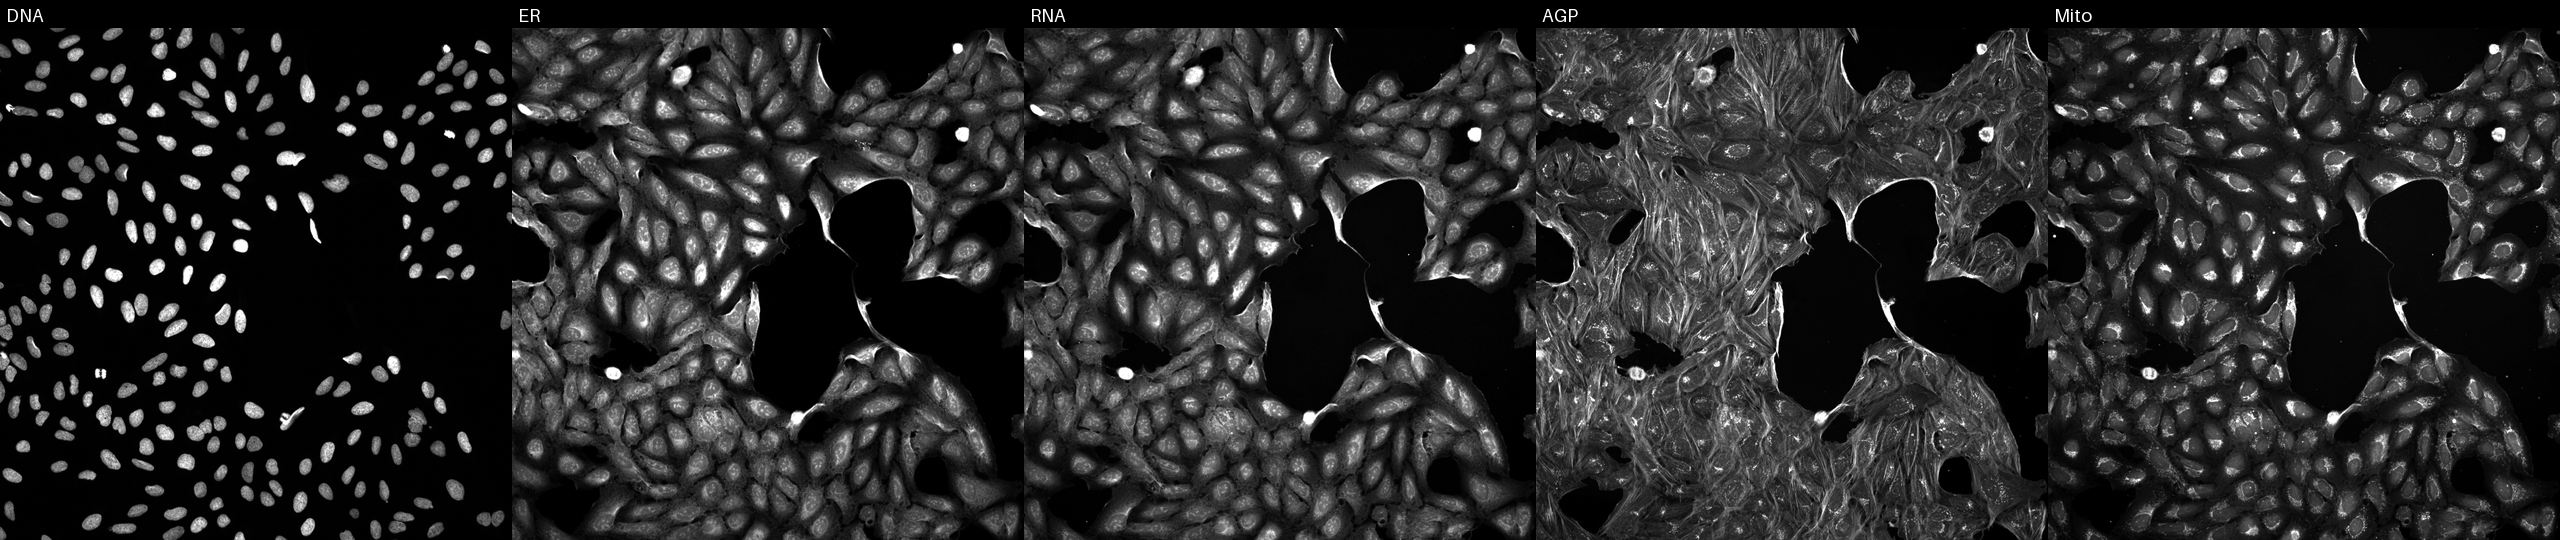
Five-channel Cell Painting image of U2OS cells treated with a small-molecule compound (InChIKey PMATZTZNYRCHOR-UHFFFAOYSA-N). Channels (left→right): DNA, ER, RNA, AGP, and Mito.